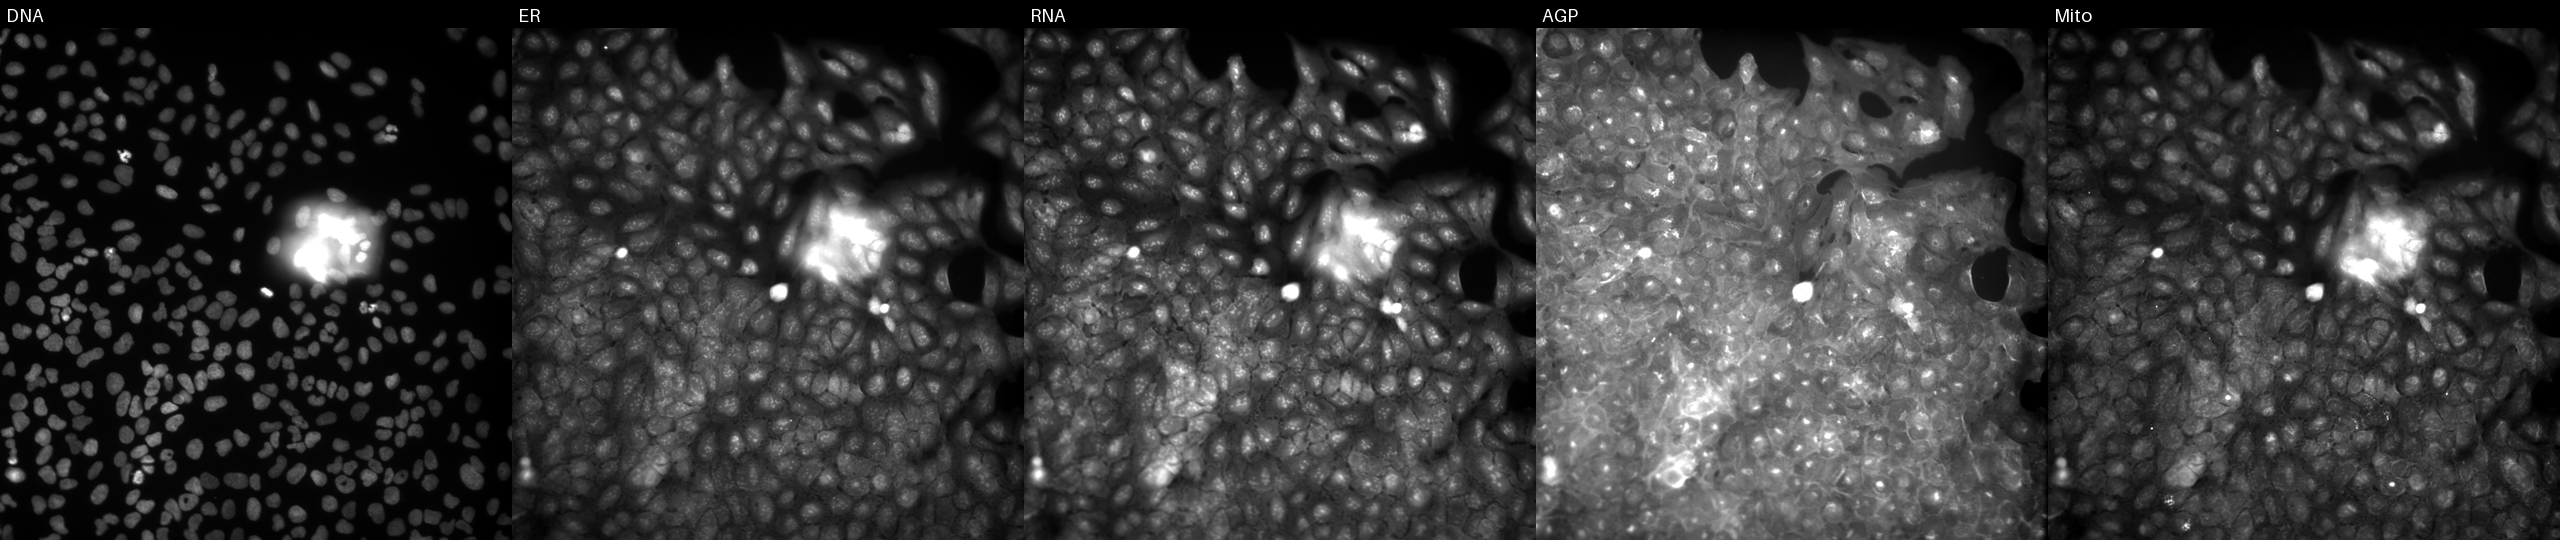
Channels (left→right): DNA, ER, RNA, AGP, and Mito. U2OS osteosarcoma cells exposed to a small-molecule compound (InChIKey JJTKYLAEAMWEJS-UHFFFAOYSA-N). Cell Painting assay, JUMP-CP dataset.